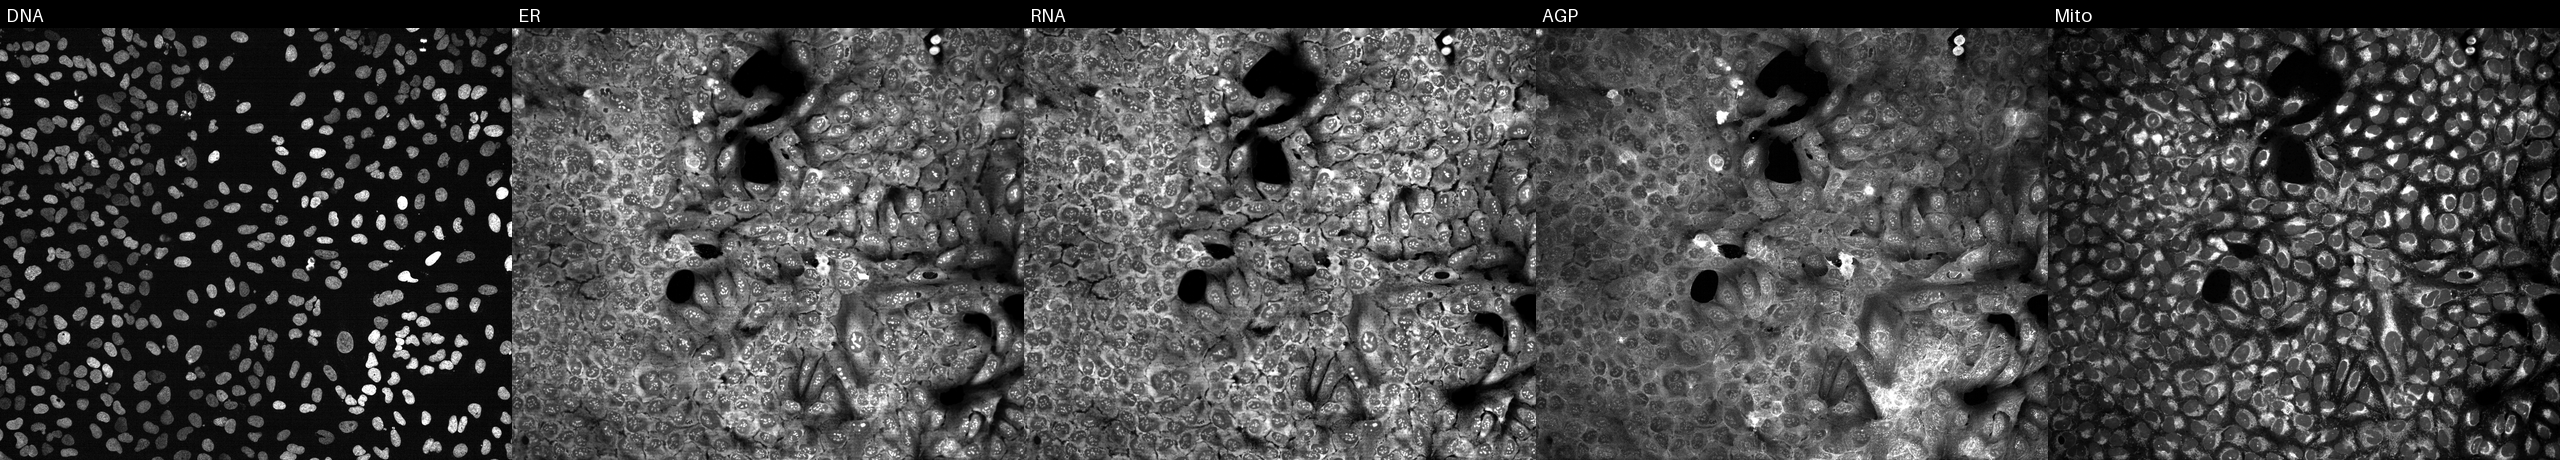
High-content fluorescence microscopy (Cell Painting). Cell line: U2OS. Perturbation: with MTIF3 knocked out by CRISPR (JUMP id JCP2022_804314). Channels (left→right): Hoechst 33342, concanavalin A, SYTO 14, phalloidin and WGA, MitoTracker.